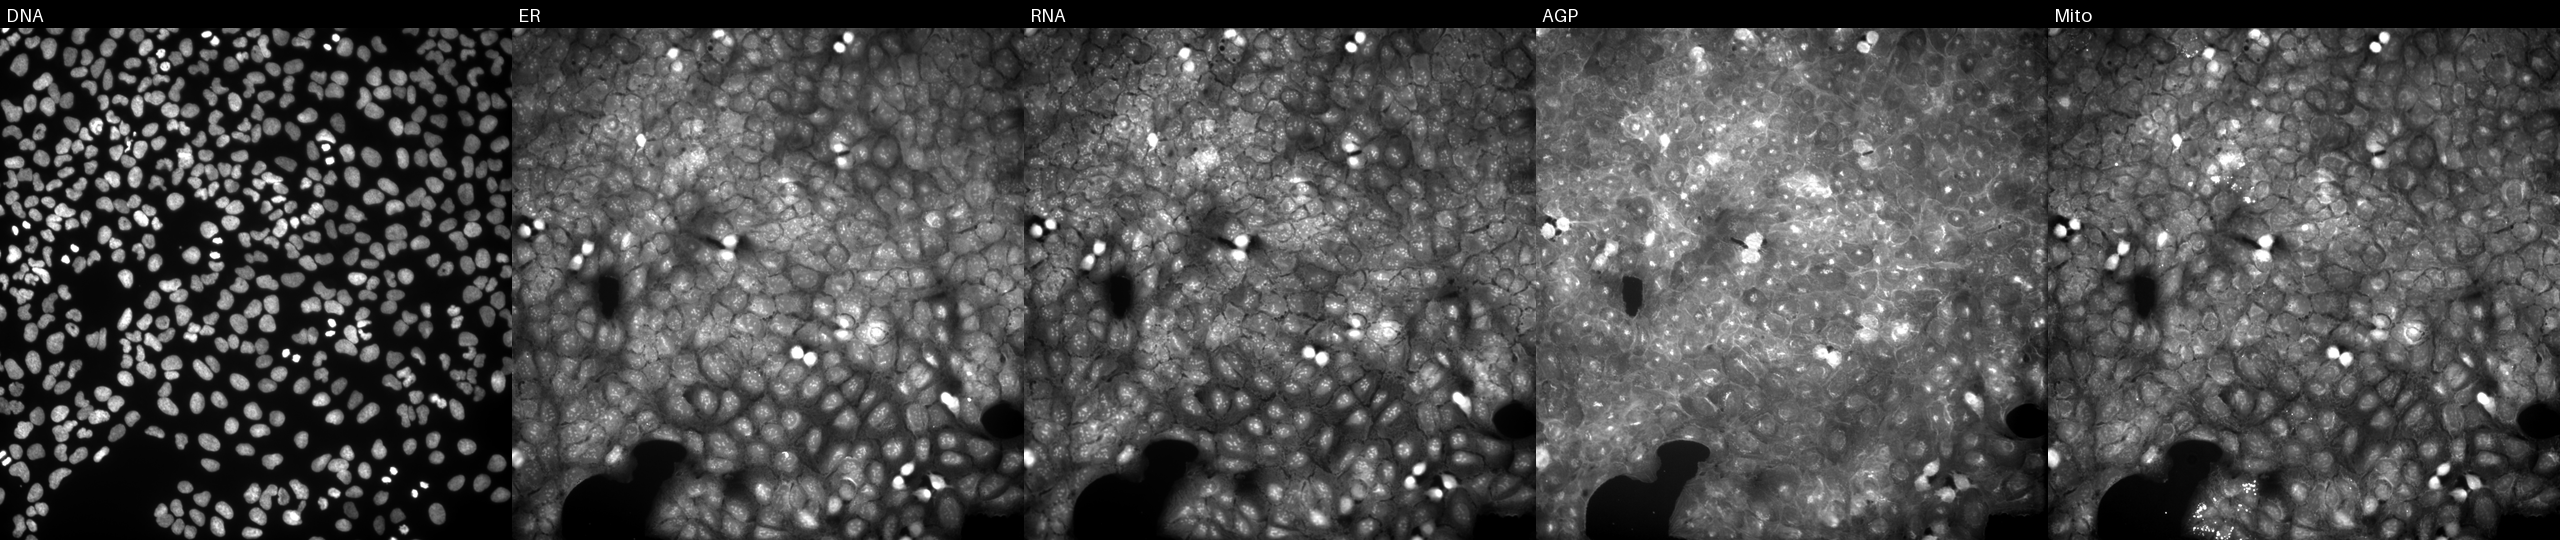
Five-channel Cell Painting image of U2OS cells exposed to a small-molecule compound (InChIKey OBGHPOMRBVPWLM-UHFFFAOYSA-N) [SMILES: Cc1cc([N+](=O)[O-])ccc1-c1cc2ccccc2oc1=O]. Panels show, left to right, Hoechst 33342, concanavalin A, SYTO 14, phalloidin and WGA, MitoTracker.